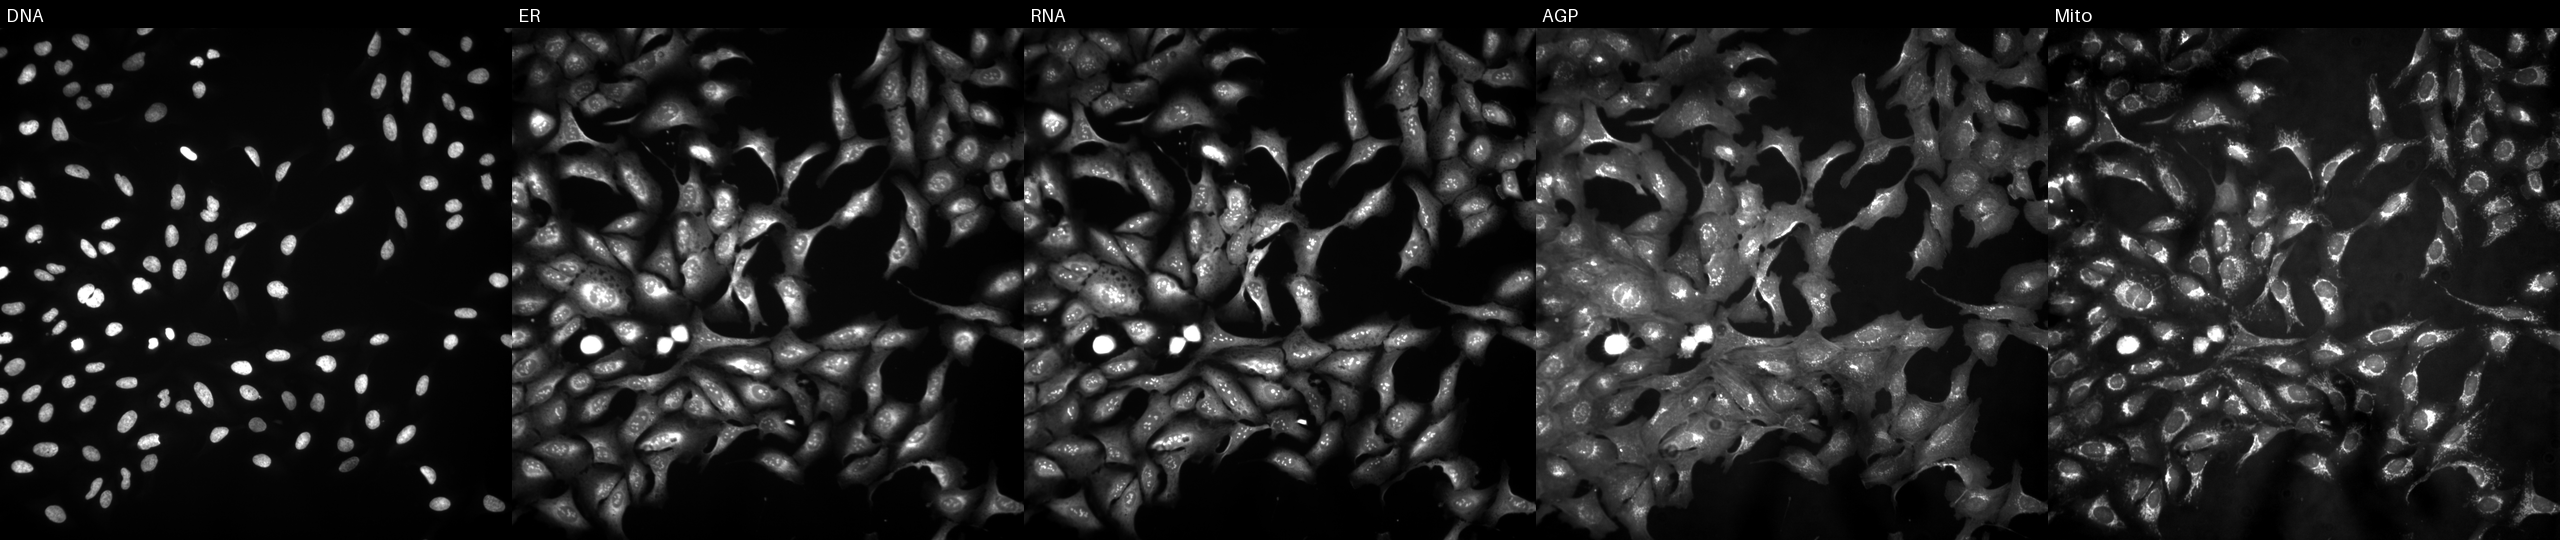
Five-channel Cell Painting image of U2OS cells with AGFG1 overexpressed (ORF). From left to right: DNA, ER, RNA, AGP, and Mito.